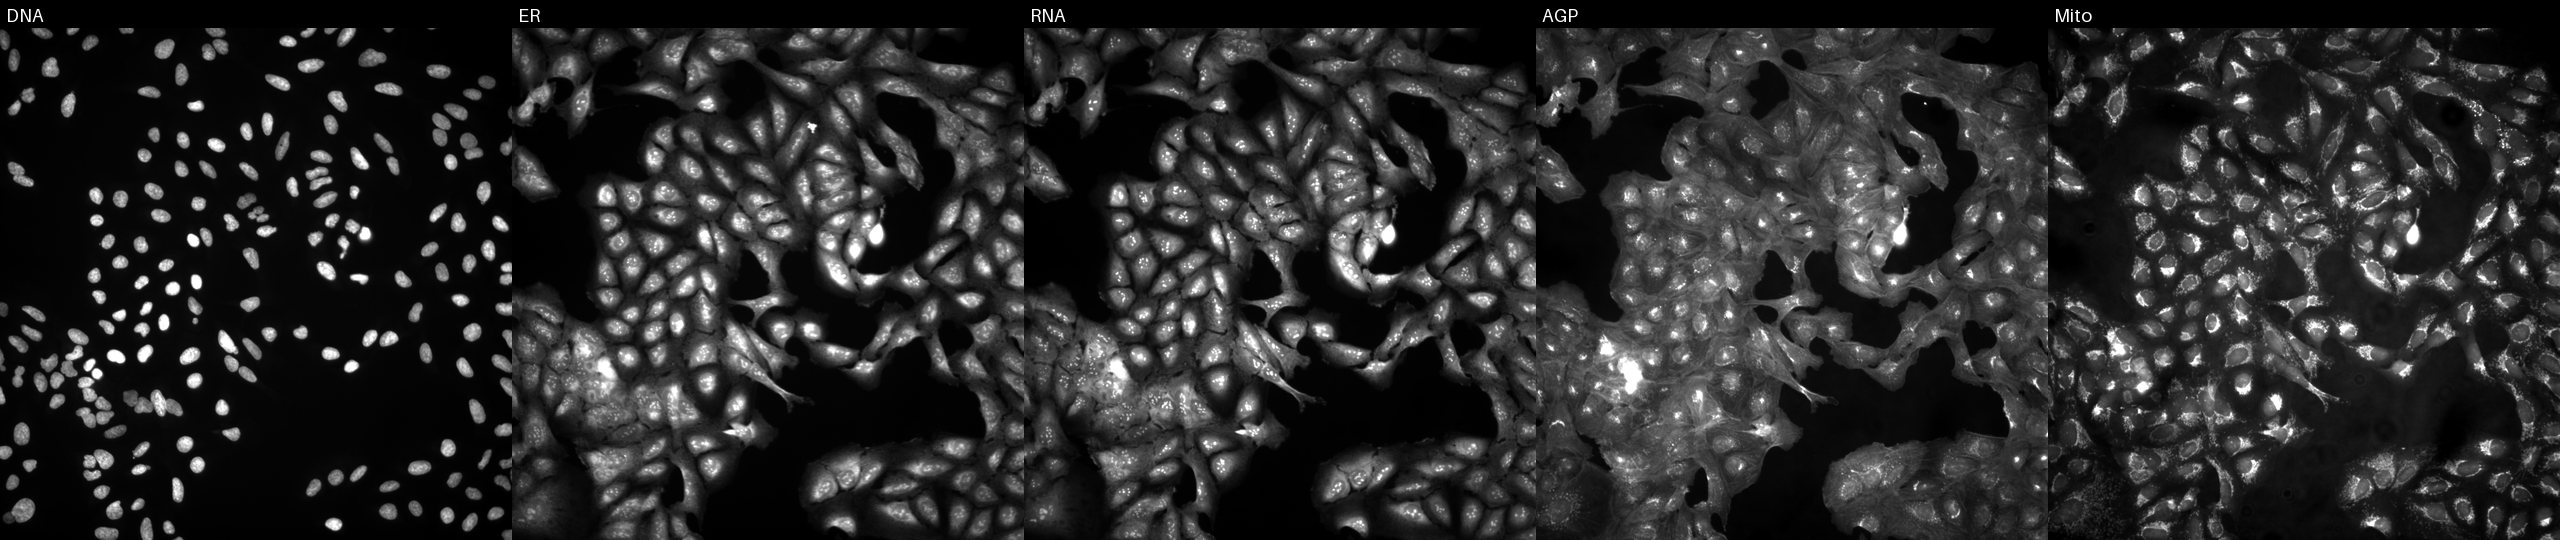
Five-channel Cell Painting image of U2OS cells in an empty control well (no perturbation). The five panels, left to right, show DNA, ER, RNA, AGP, and Mito. Source 4, plate BR00123946, well K14.